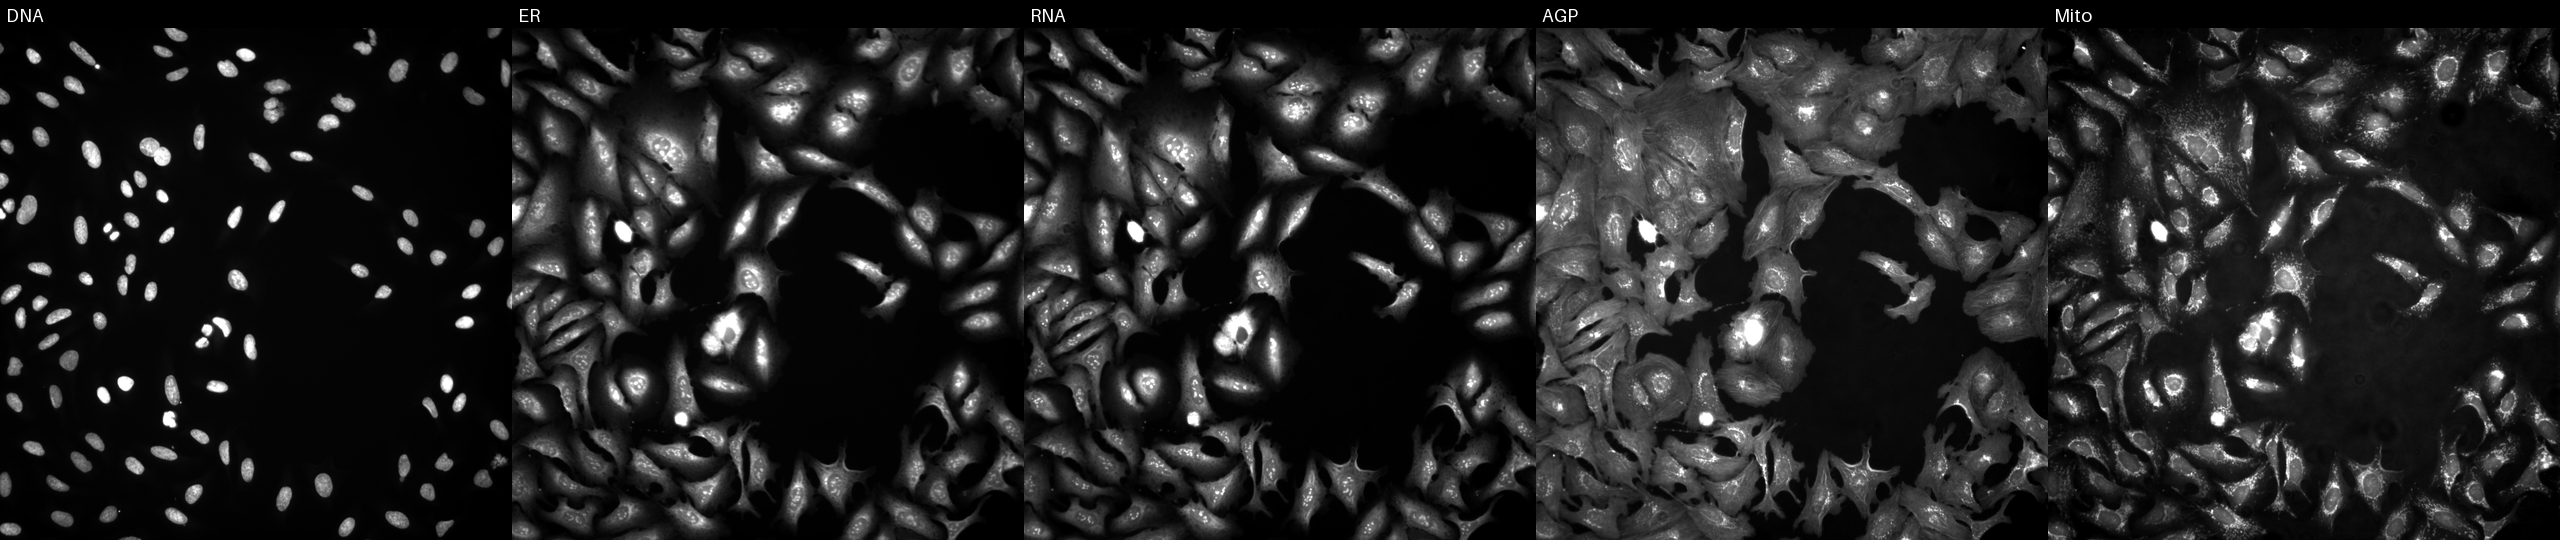
JUMP Cell Painting — ORF plate. U2OS cells transduced with an ORF construct for SHPK (JUMP id JCP2022_914043). The five panels, left to right, show Hoechst 33342, concanavalin A, SYTO 14, phalloidin and WGA, MitoTracker.